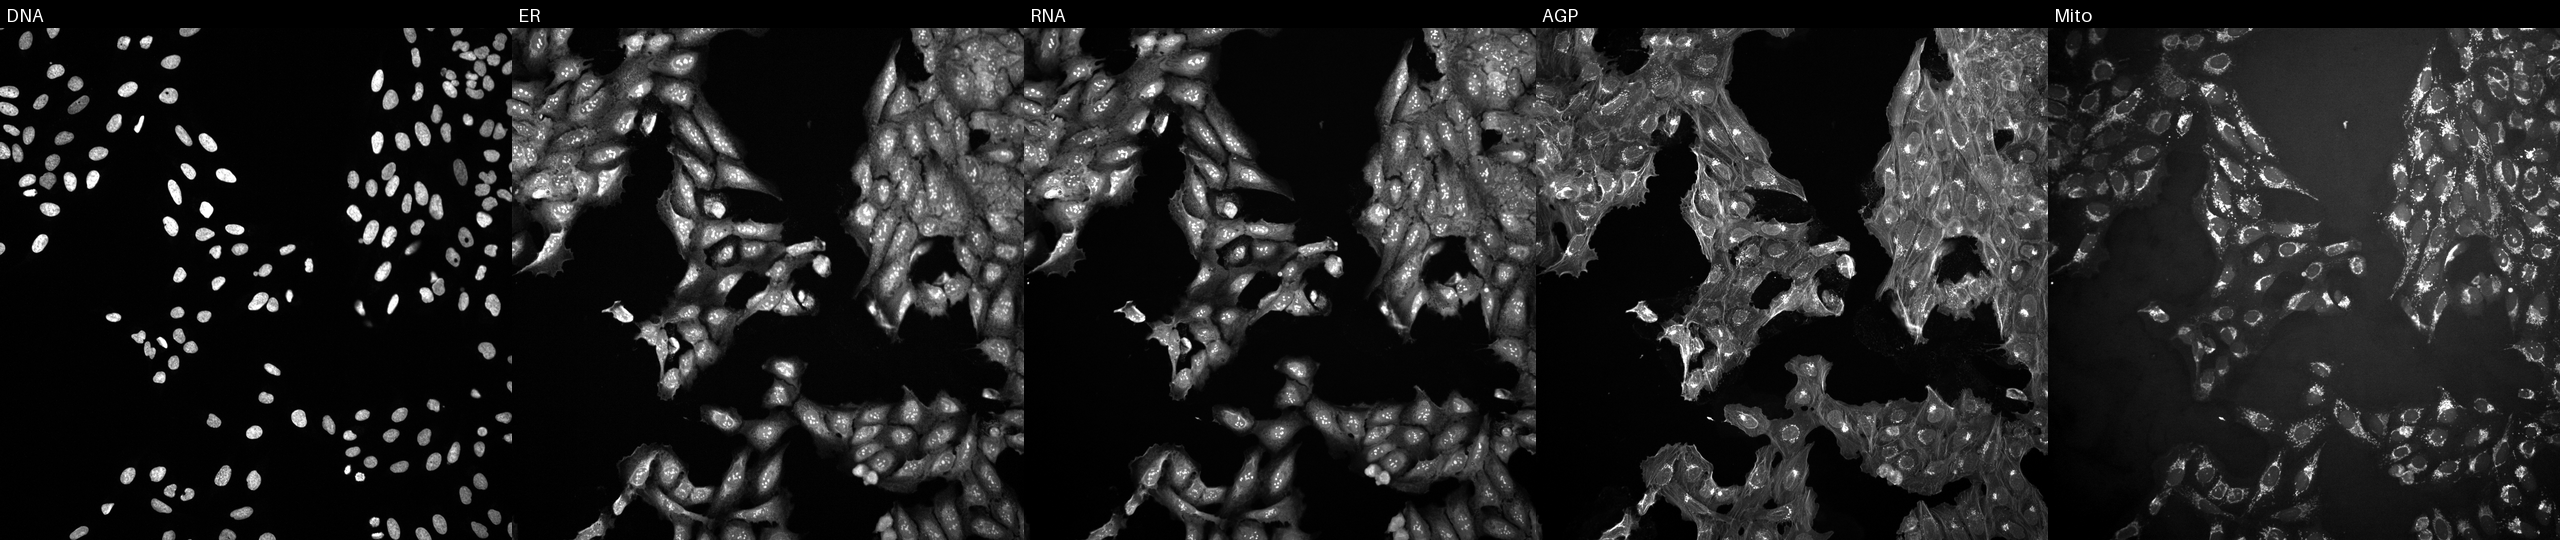
Five-channel Cell Painting image of U2OS cells perturbed with a small-molecule compound (InChIKey ISCYGTPKWJYXHI-UHFFFAOYSA-N) (JUMP id JCP2022_037057). Channels (left→right): Hoechst 33342, concanavalin A, SYTO 14, phalloidin and WGA, MitoTracker.